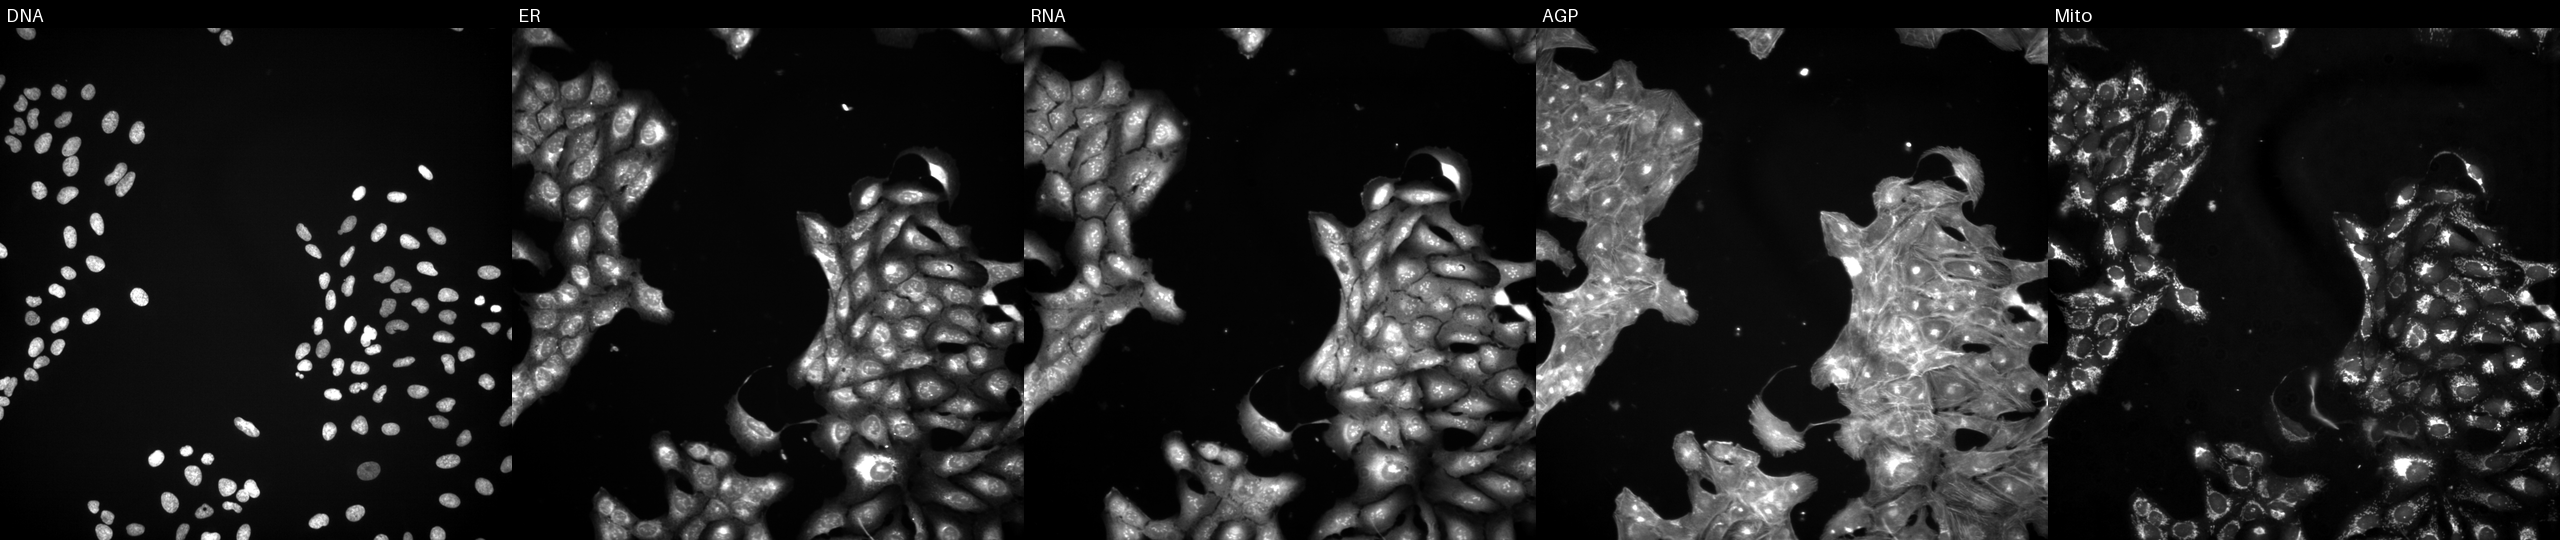
This image strip shows the five Cell Painting channels for a single field of U2OS cells exposed to a small-molecule compound (InChIKey AGNWVEJTZJIJIM-UHFFFAOYSA-N) [SMILES: Cc1cc(C)c2nc(-c3ccccn3)cc(C(=O)Nc3ccc(S(=O)(=O)N=c4o[nH]c(C)c4C)cc3)c2c1]. Panels show, left to right, Hoechst 33342, concanavalin A, SYTO 14, phalloidin and WGA, MitoTracker.